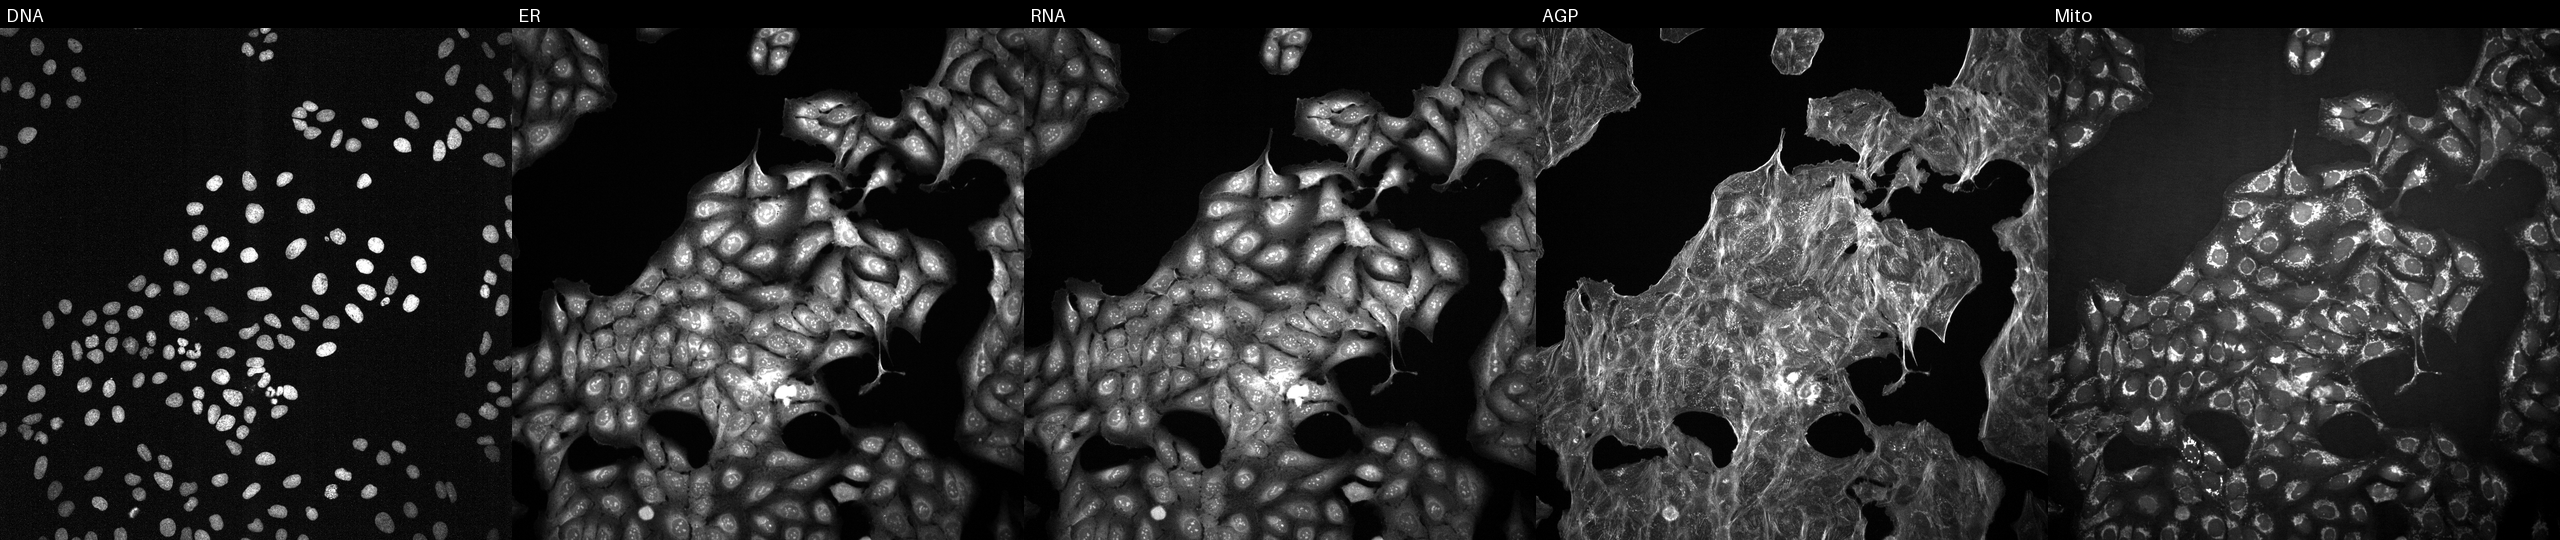
Panels show, left to right, DNA (nuclei); ER (endoplasmic reticulum); RNA (nucleoli and cytoplasmic RNA); AGP (actin cytoskeleton, Golgi, and plasma membrane); Mito (mitochondria). U2OS osteosarcoma cells treated with a small-molecule compound. Cell Painting assay, JUMP-CP dataset. Source 2, plate 1053599503, well J22.